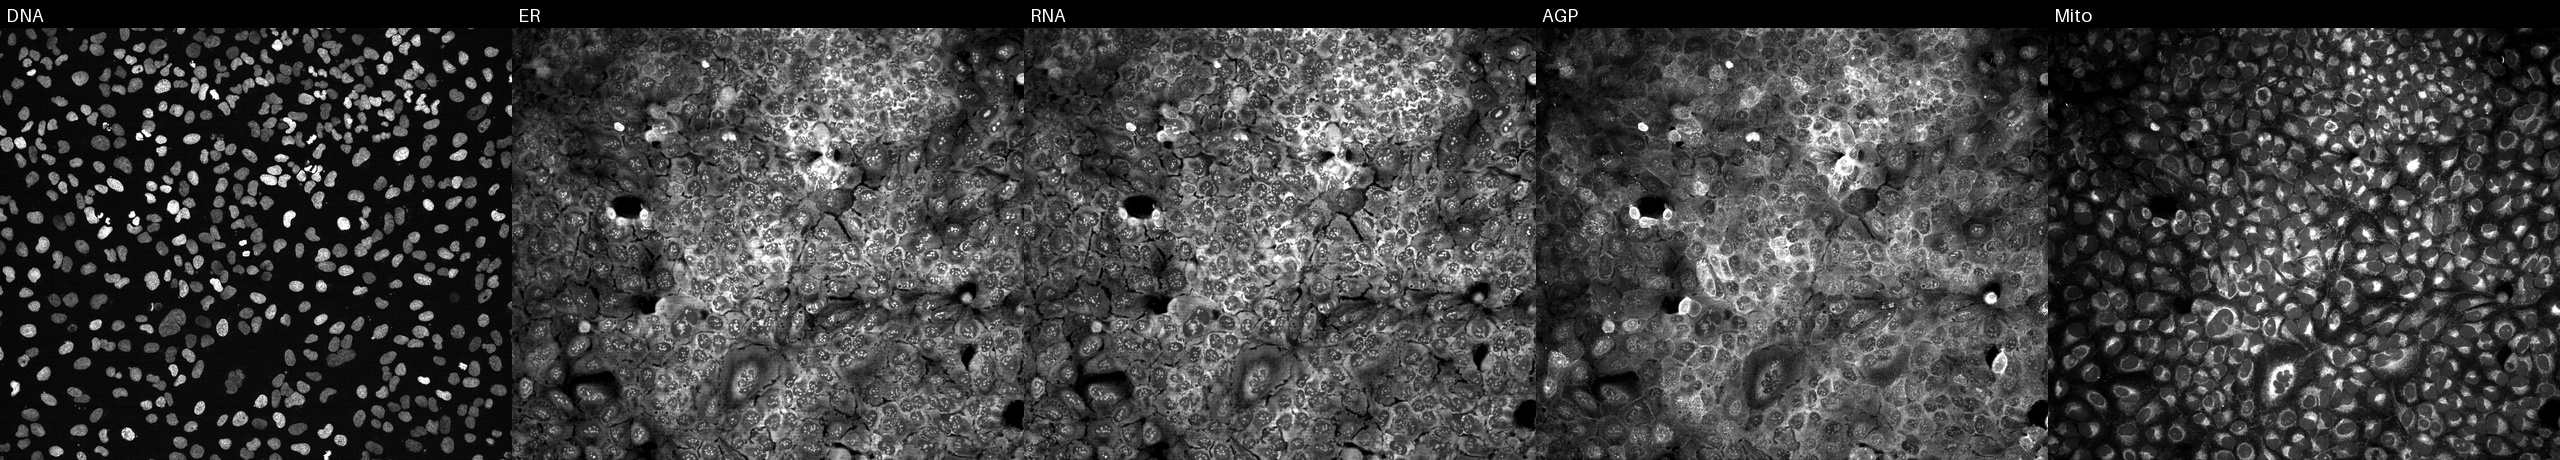
This image strip shows the five Cell Painting channels for a single field of U2OS cells following CRISPR knockout of DBH. Channels (left→right): DNA (nuclei); ER (endoplasmic reticulum); RNA (nucleoli and cytoplasmic RNA); AGP (actin cytoskeleton, Golgi, and plasma membrane); Mito (mitochondria). Source 13, plate CP-CC9-R4-03, well L16.